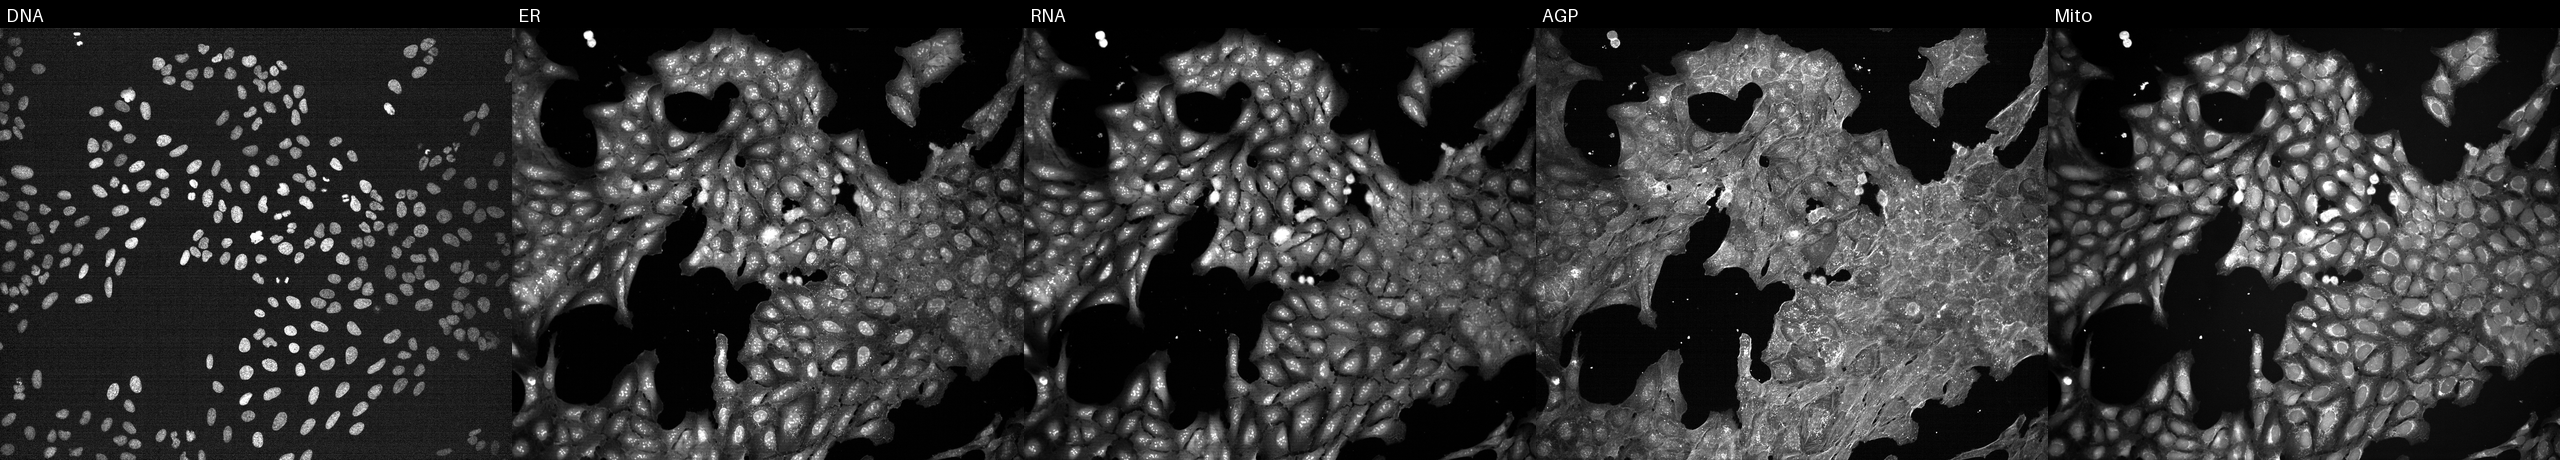
From left to right: DNA, ER, RNA, AGP, and Mito. U2OS osteosarcoma cells exposed to DMSO alone as a negative control (JUMP id JCP2022_033924). Cell Painting assay, JUMP-CP dataset.